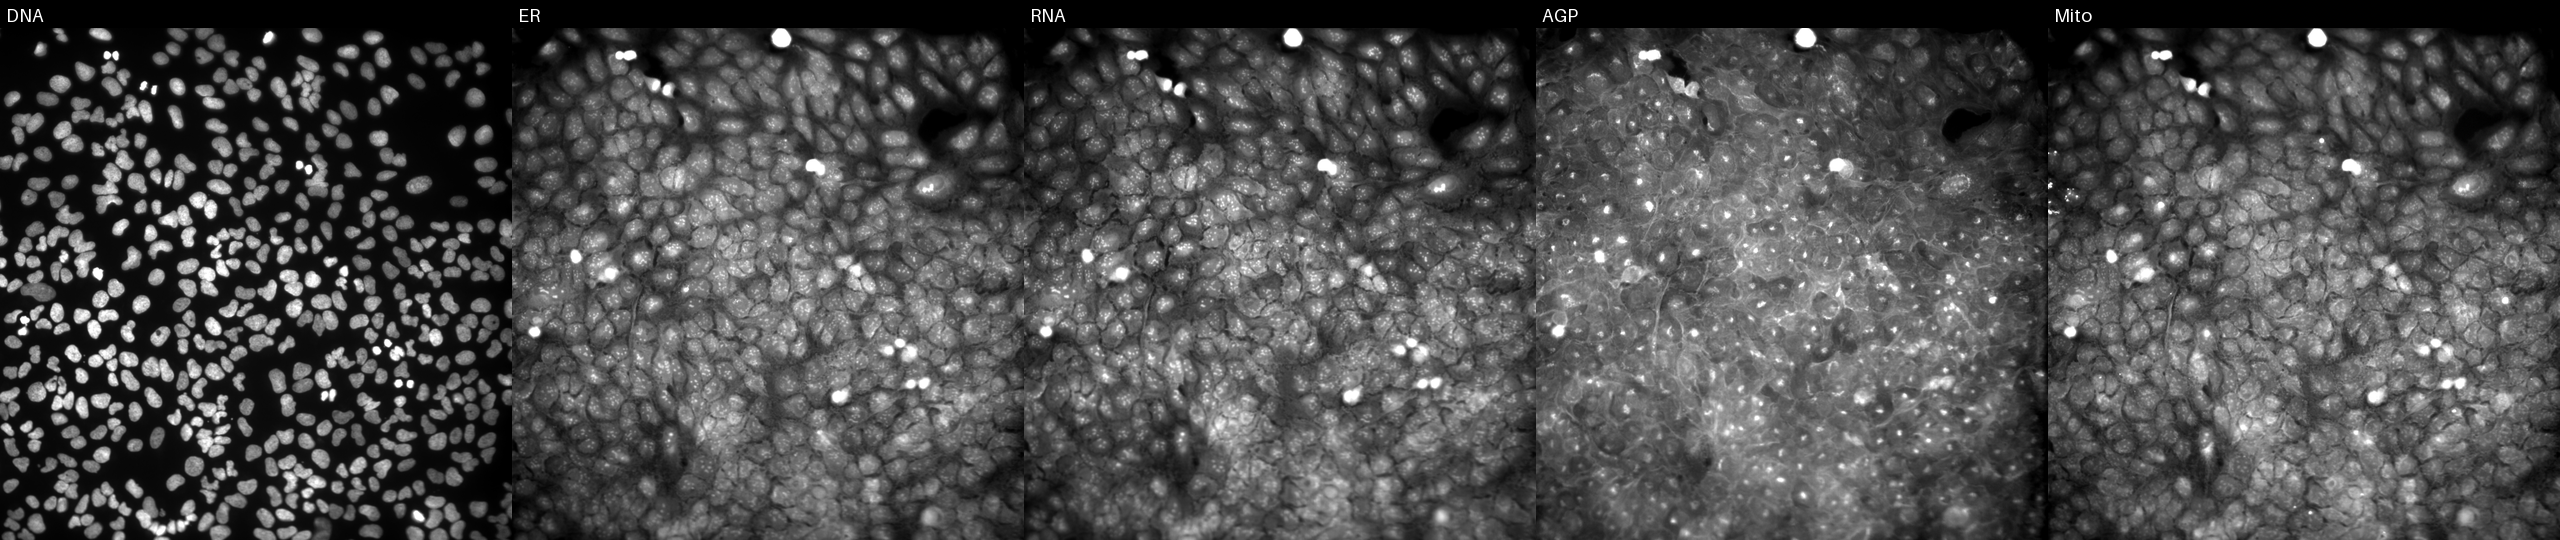
JUMP Cell Painting — COMPOUND plate. U2OS cells treated with a small-molecule compound [SMILES: CCOC(=O)c1c(C)oc2ccc(N(C(C)=O)S(=O)(=O)c3c(C)cc(C)cc3C)cc12]. From left to right: Hoechst 33342, concanavalin A, SYTO 14, phalloidin and WGA, MitoTracker. Source 9, plate GR00003381, well AD17.